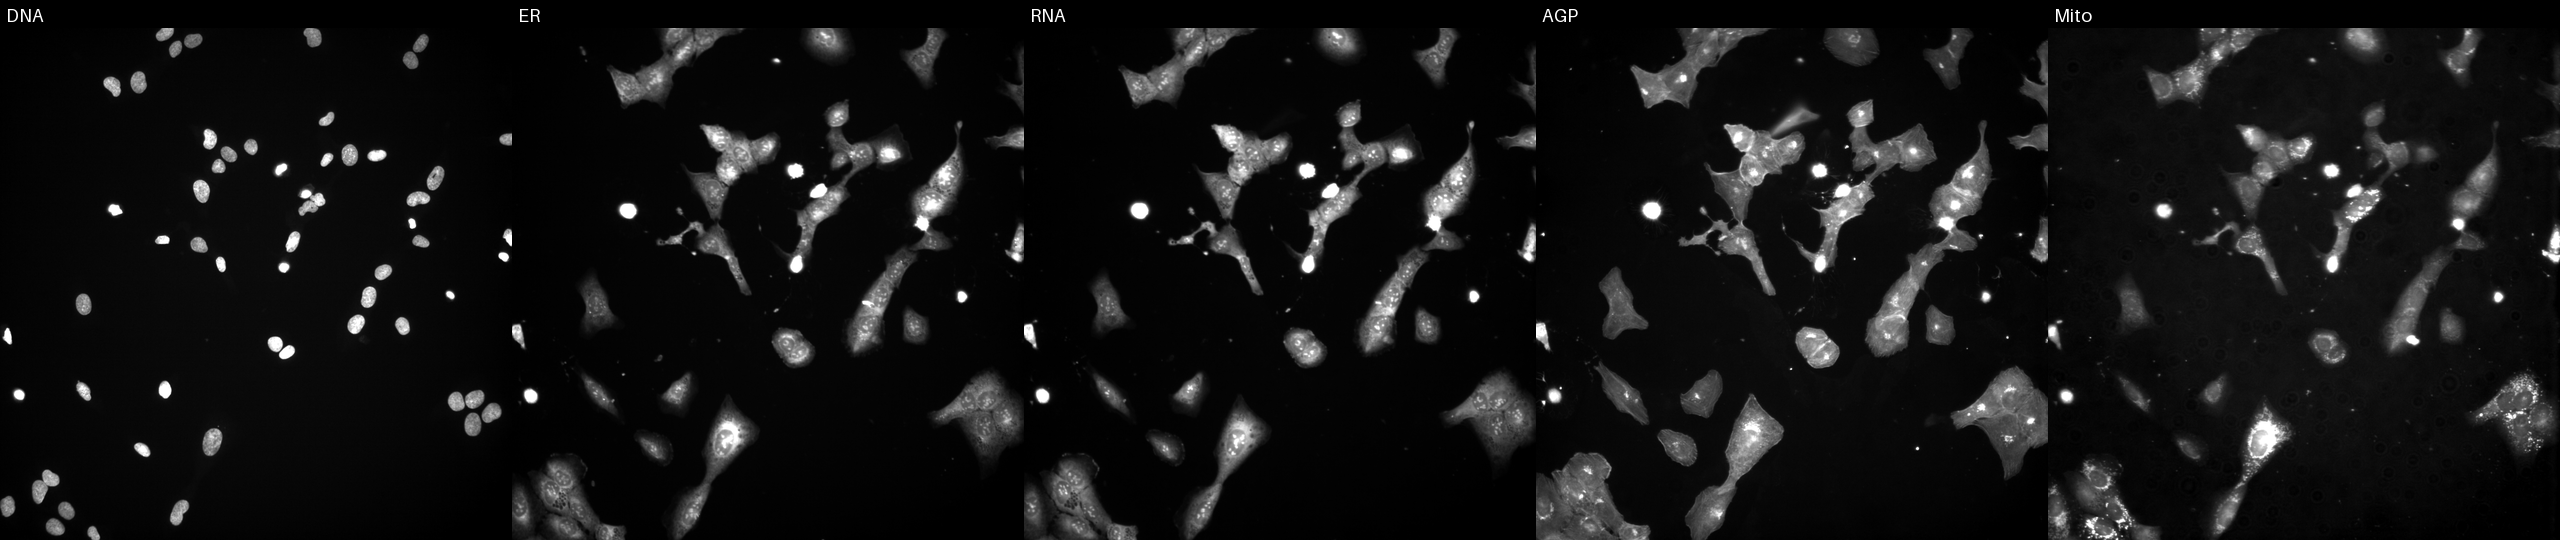
Five-channel Cell Painting image of U2OS cells exposed to a small-molecule compound (JUMP id JCP2022_052804). Channels (left→right): DNA (nuclei); ER (endoplasmic reticulum); RNA (nucleoli and cytoplasmic RNA); AGP (actin cytoskeleton, Golgi, and plasma membrane); Mito (mitochondria). Source 3, plate JCPQC052, well C19.